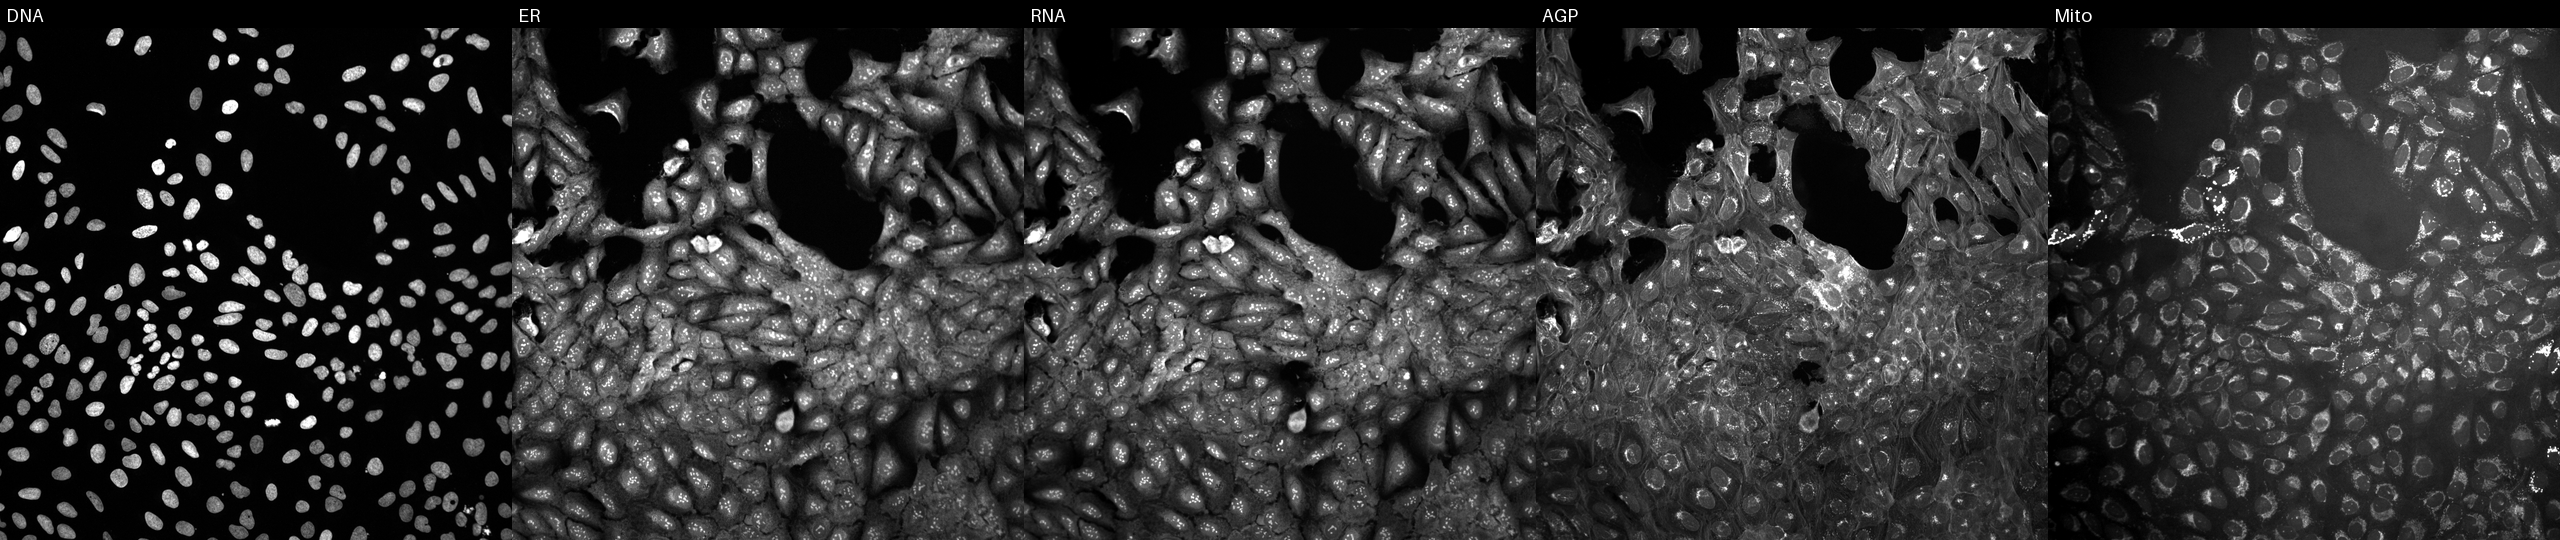
This image strip shows the five Cell Painting channels for a single field of U2OS cells exposed to a small-molecule compound [SMILES: Cc1cc(C)n(C(CNC(=O)c2ccc(S(=O)(=O)N(C)C)cc2)c2ccsc2)n1] (JUMP id JCP2022_049170). Channels (left→right): Hoechst 33342, concanavalin A, SYTO 14, phalloidin and WGA, MitoTracker. Source 10, plate Dest210531-152149, well I15.